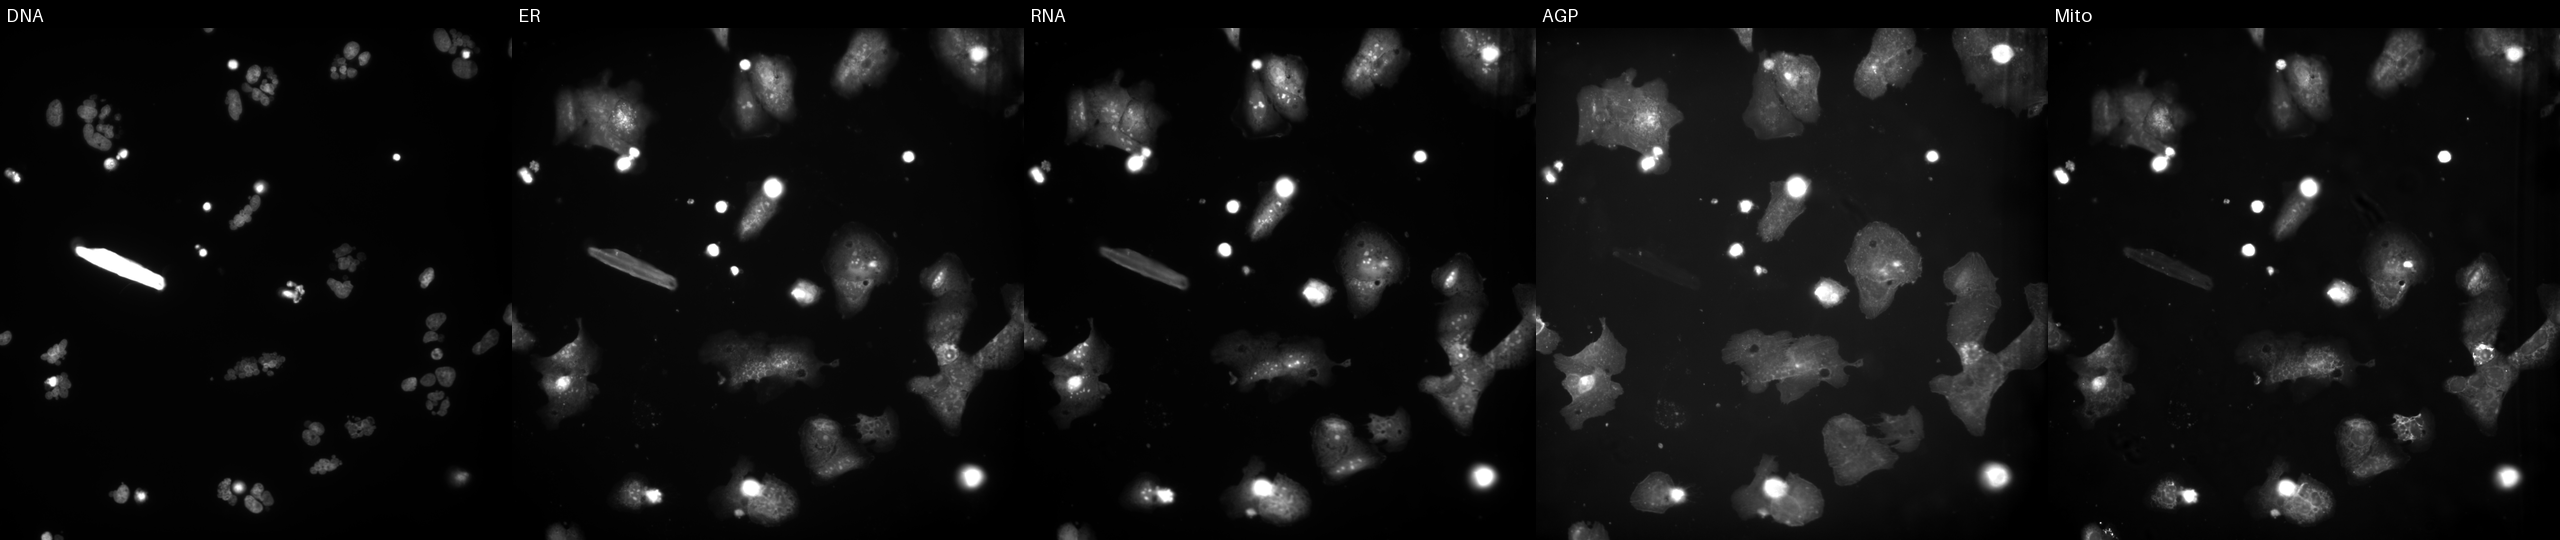
The five panels, left to right, show DNA, ER, RNA, AGP, and Mito. U2OS osteosarcoma cells perturbed with a small-molecule compound (InChIKey UPGFKJOUVXACSA-UHFFFAOYSA-N) [SMILES: Cc1ccc(Cc2c[nH]c(=NC(=O)CCc3ccc(C)o3)s2)cc1]. Cell Painting assay, JUMP-CP dataset.